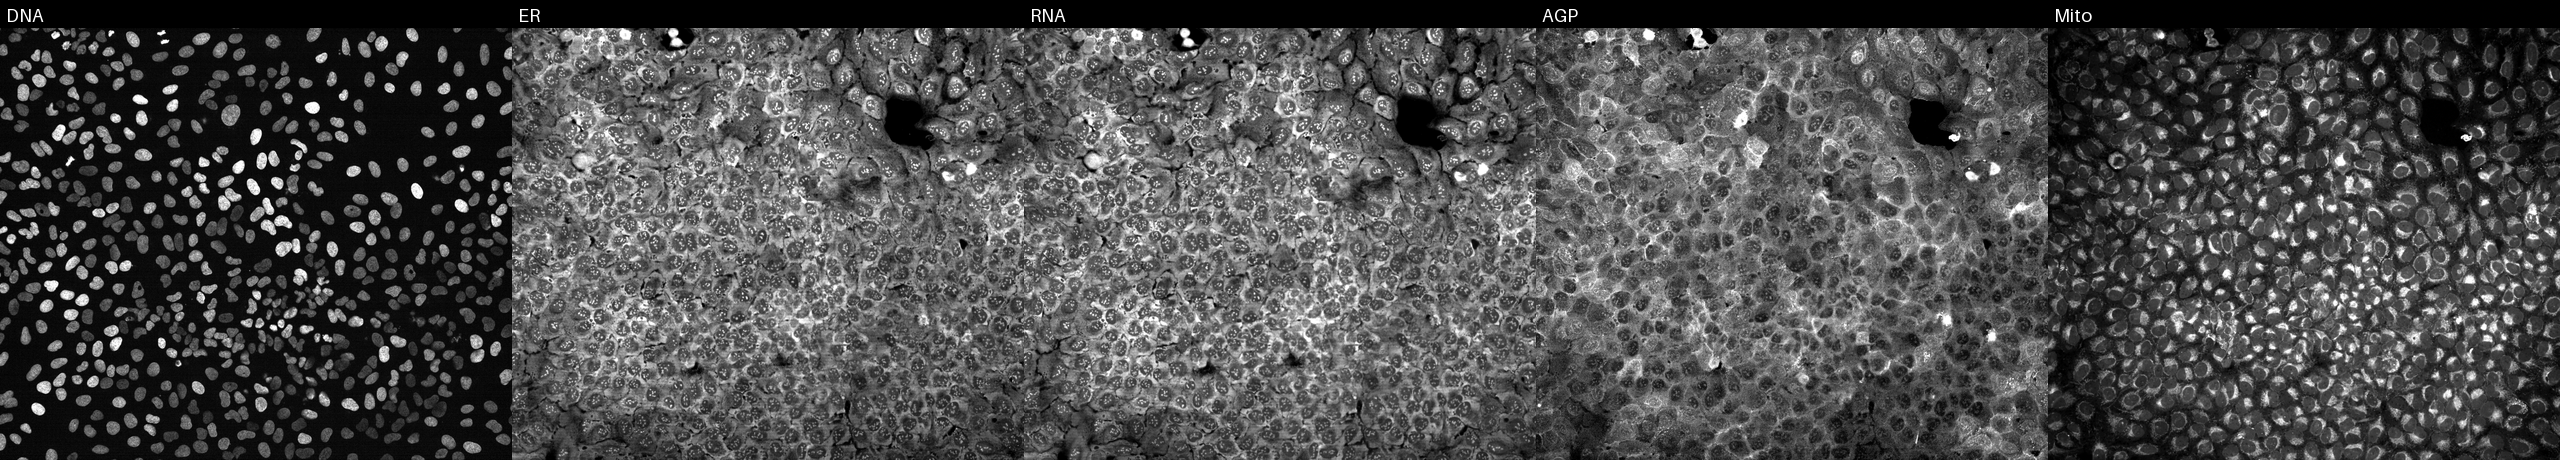
Panels show, left to right, DNA (nuclei); ER (endoplasmic reticulum); RNA (nucleoli and cytoplasmic RNA); AGP (actin cytoskeleton, Golgi, and plasma membrane); Mito (mitochondria). U2OS osteosarcoma cells exposed to the positive-control compound aloxistatin (JUMP id JCP2022_085227). Cell Painting assay, JUMP-CP dataset. Source 13, plate CP-CC9-R2-02, well E24.